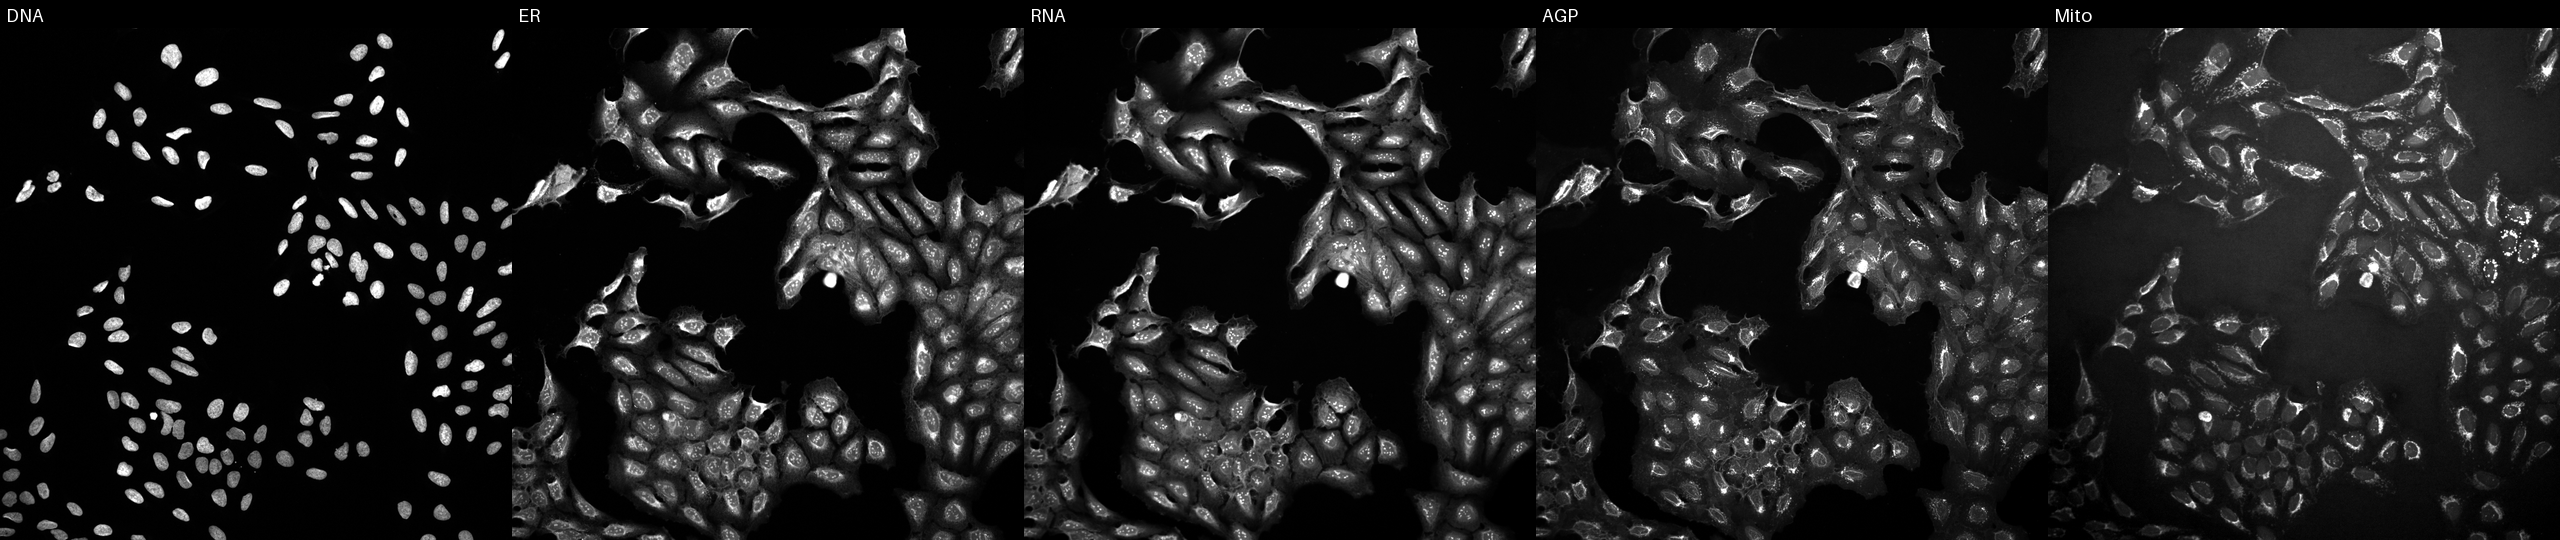
High-content fluorescence microscopy (Cell Painting). Cell line: U2OS. Perturbation: exposed to a small-molecule compound (InChIKey BNFRJXLZYUTIII-UHFFFAOYSA-N). The five panels, left to right, show Hoechst 33342, concanavalin A, SYTO 14, phalloidin and WGA, MitoTracker. Source 10, plate Dest210803-153958, well F03.